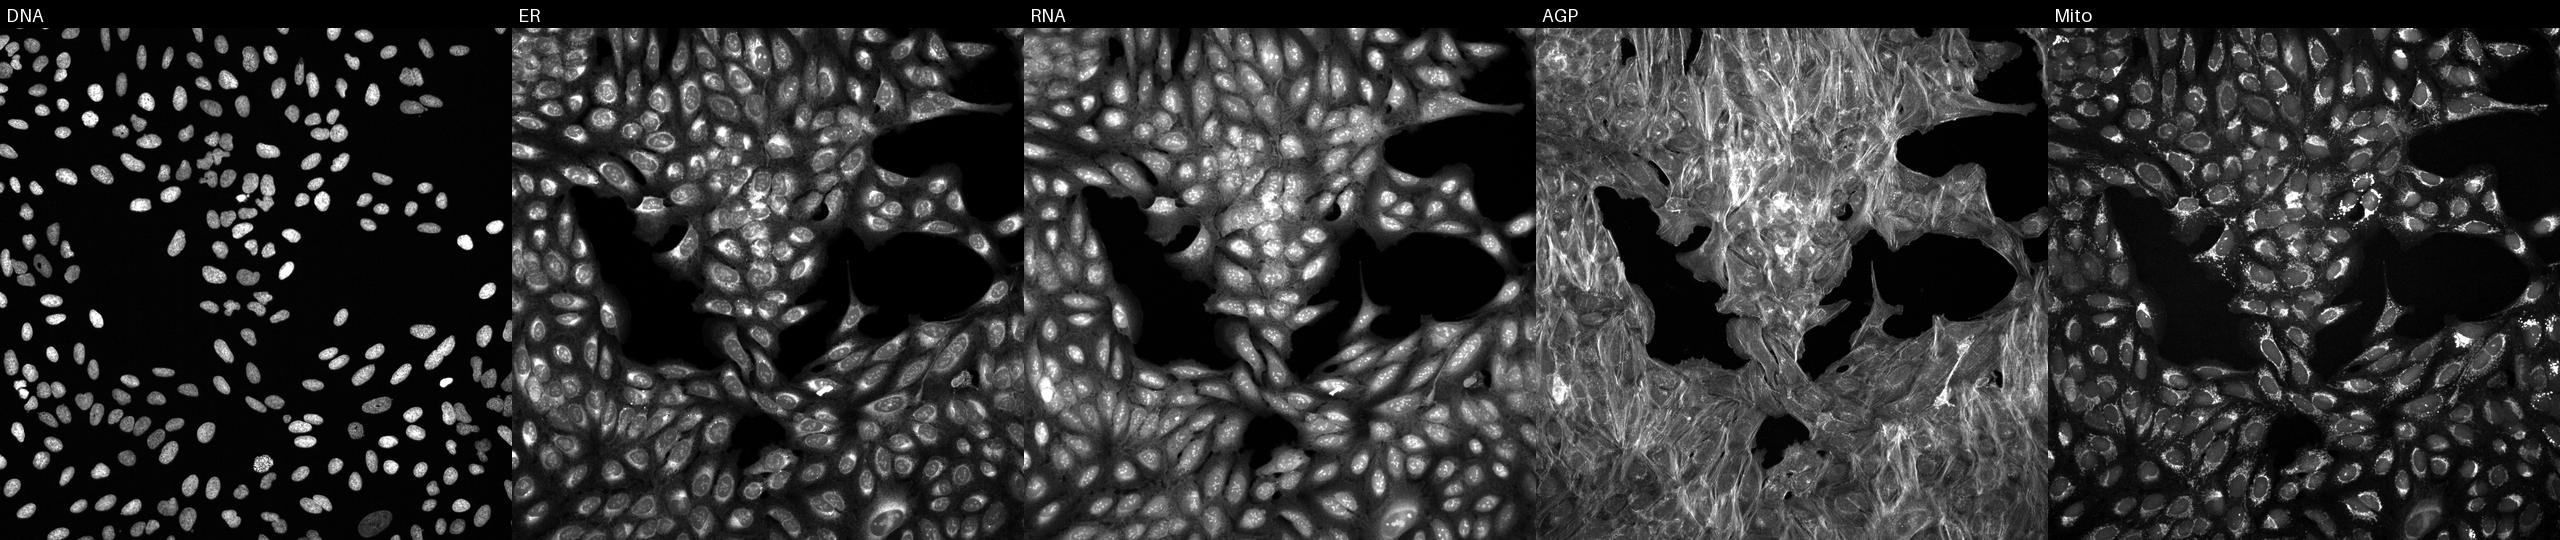
JUMP Cell Painting — COMPOUND plate. U2OS cells perturbed with a small-molecule compound (InChIKey CLVZMTUHVRUEOE-UHFFFAOYSA-N) [SMILES: O=C(Nc1cnn(Cc2ccccc2)c1)c1nc2ncccn2n1]. Channels (left→right): DNA (nuclei); ER (endoplasmic reticulum); RNA (nucleoli and cytoplasmic RNA); AGP (actin cytoskeleton, Golgi, and plasma membrane); Mito (mitochondria). Source 6, plate 110000293082, well E06.